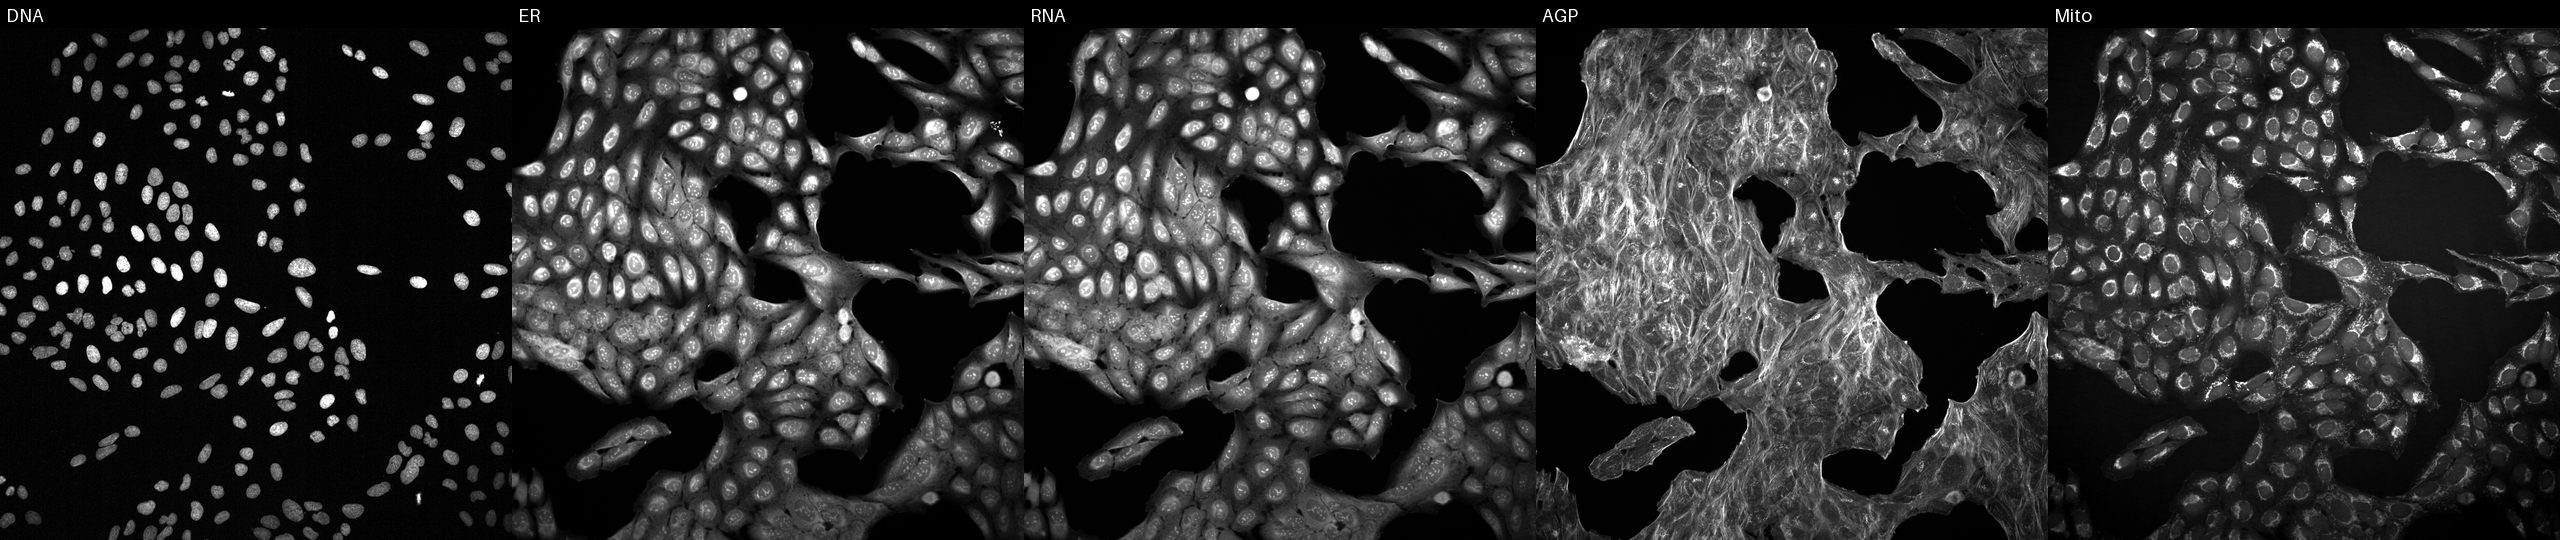
U2OS cells, Cell Painting assay, treated with a small-molecule compound (JUMP id JCP2022_051192). The five panels, left to right, show DNA (nuclei); ER (endoplasmic reticulum); RNA (nucleoli and cytoplasmic RNA); AGP (actin cytoskeleton, Golgi, and plasma membrane); Mito (mitochondria). Each panel is percentile-stretched 16-bit fluorescence.